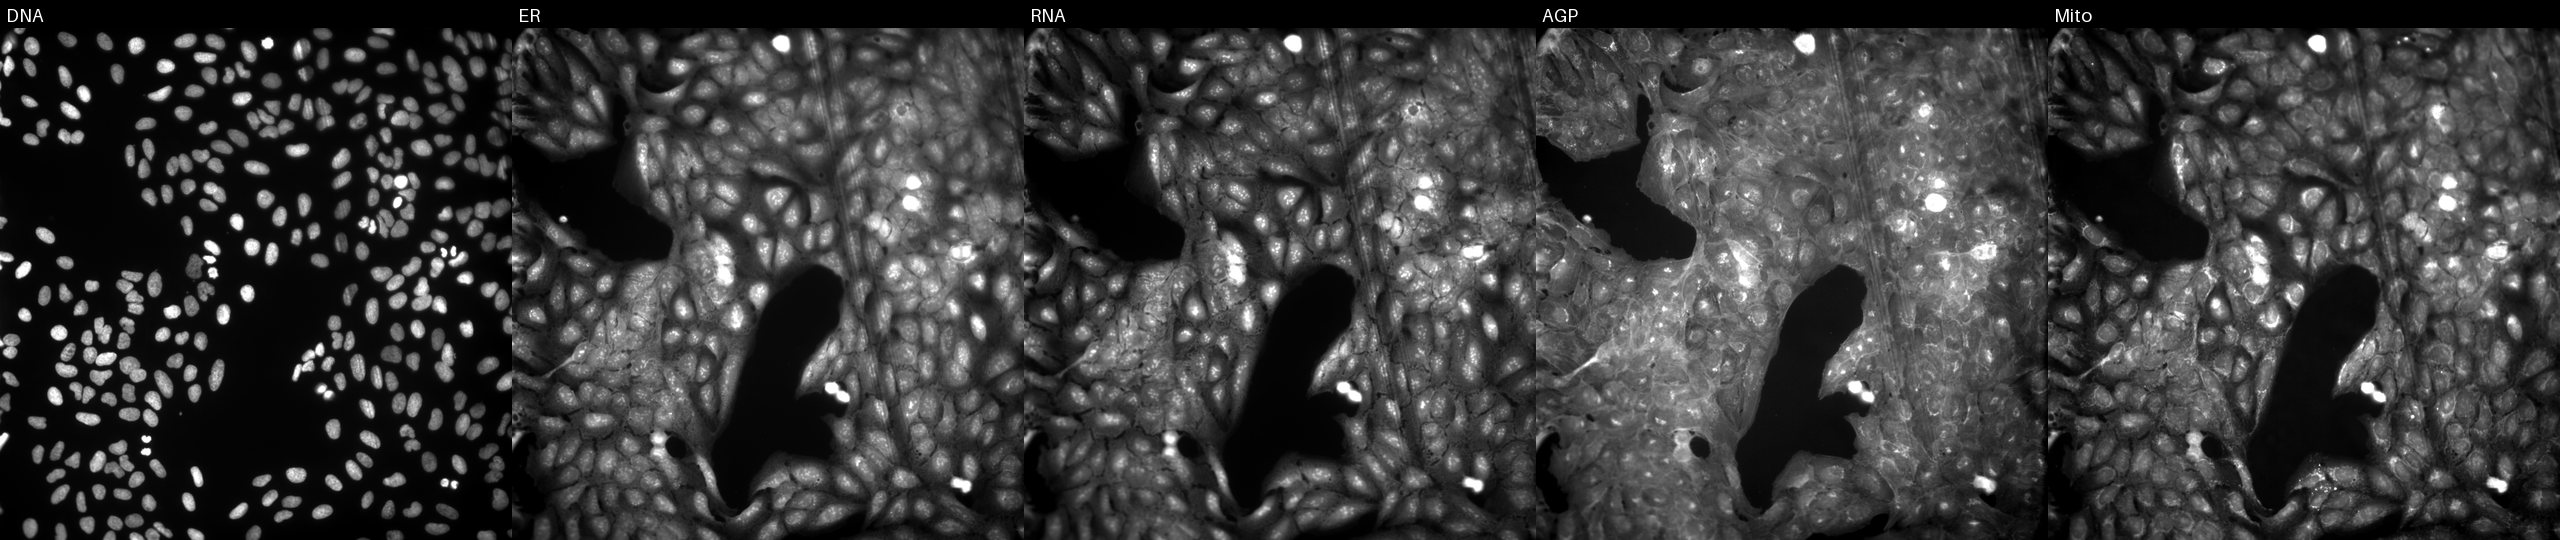
Five-channel Cell Painting image of U2OS cells perturbed with a small-molecule compound. From left to right: DNA (nuclei); ER (endoplasmic reticulum); RNA (nucleoli and cytoplasmic RNA); AGP (actin cytoskeleton, Golgi, and plasma membrane); Mito (mitochondria). Source 9, plate GR00003381, well AA10.